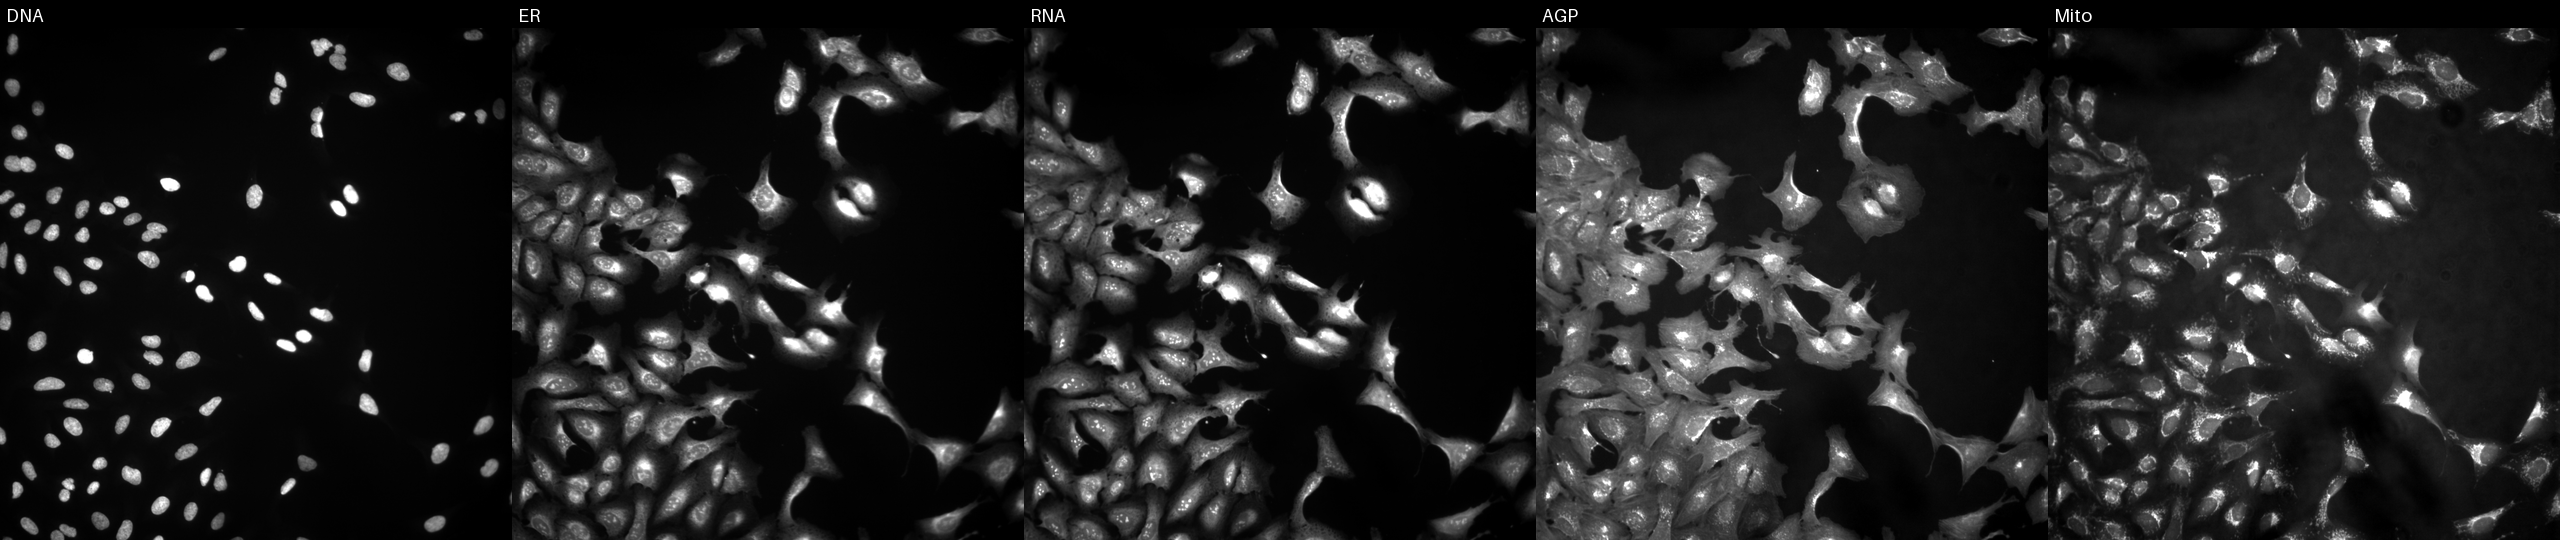
JUMP Cell Painting — ORF plate. U2OS cells in an empty control well (no perturbation) (JUMP id JCP2022_999999). Channels (left→right): Hoechst 33342, concanavalin A, SYTO 14, phalloidin and WGA, MitoTracker.